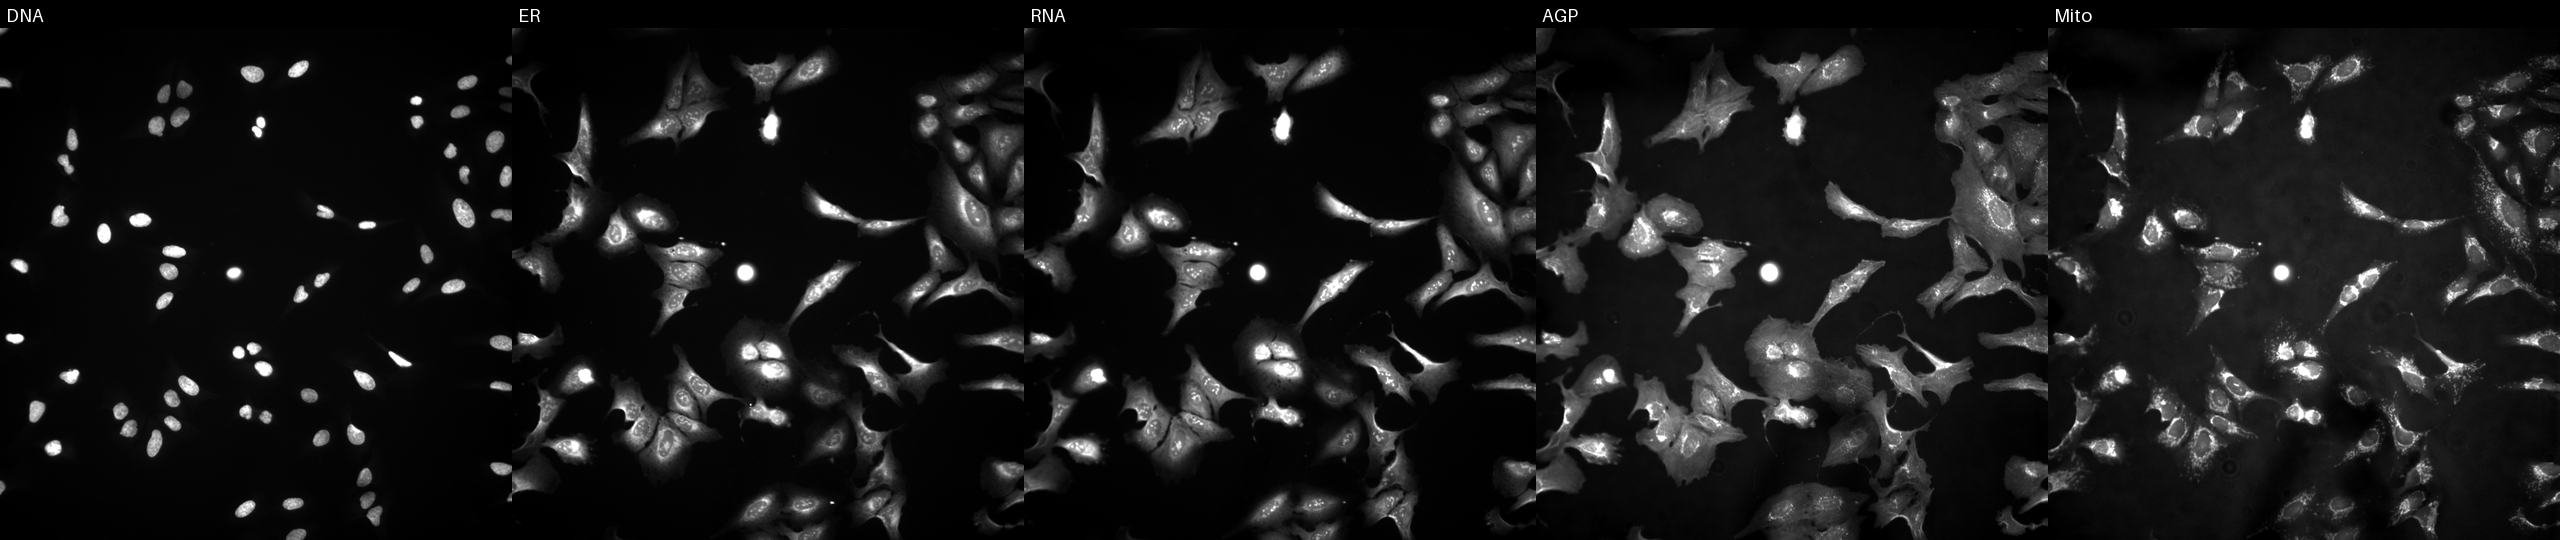
High-content fluorescence microscopy (Cell Painting). Cell line: U2OS. Perturbation: overexpressing ATL1 via ORF transduction. From left to right: DNA, ER, RNA, AGP, and Mito.